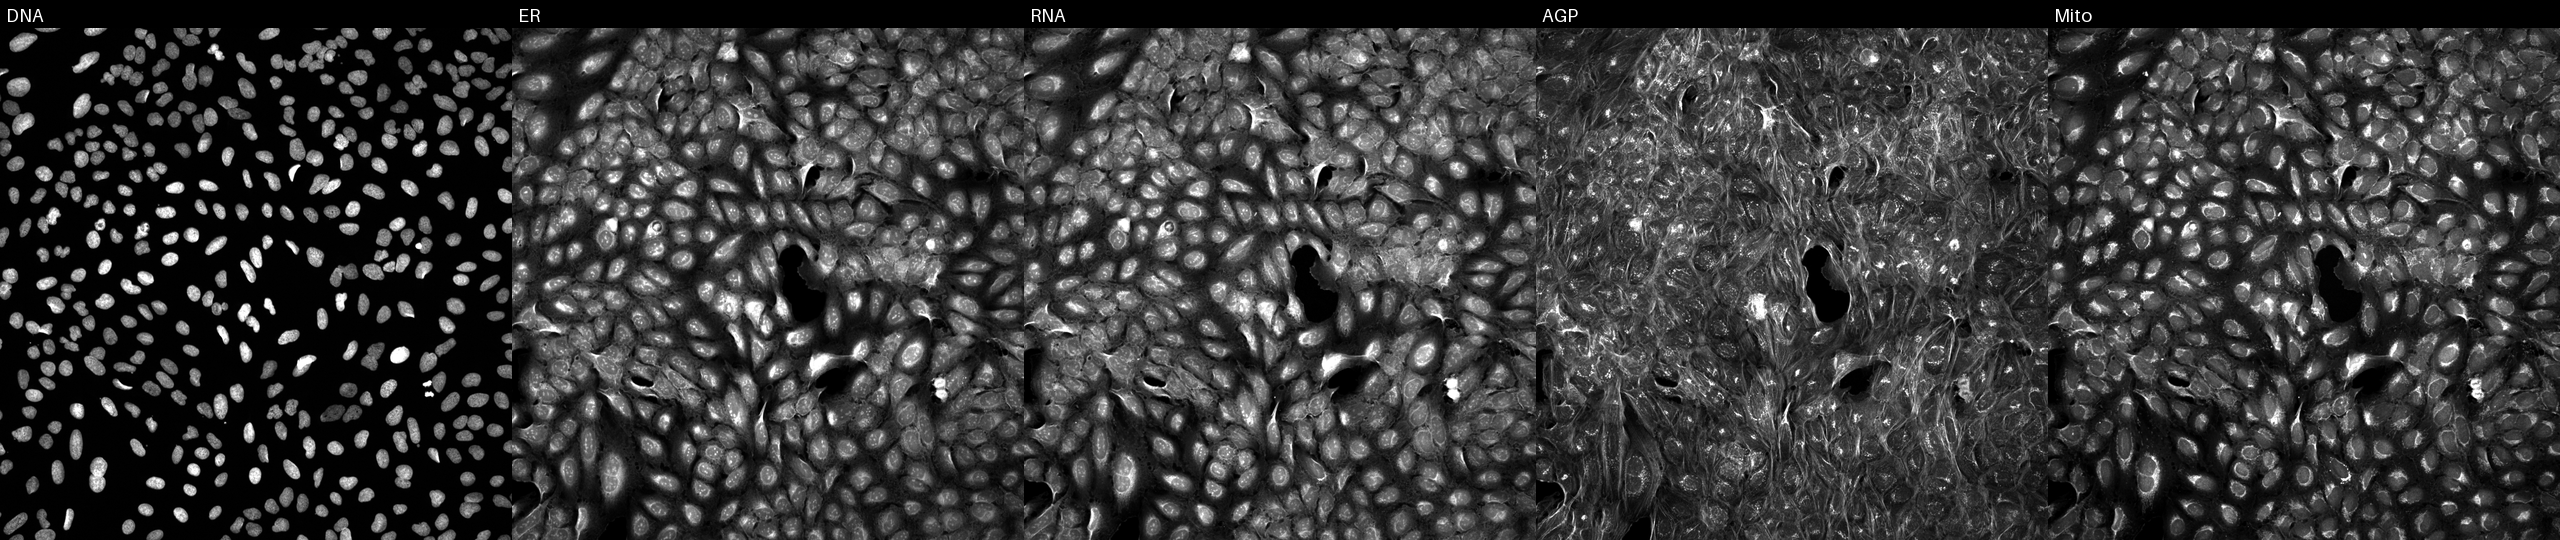
U2OS cells, Cell Painting assay, treated with a small-molecule compound (InChIKey PPLZRSNWAPZNTI-UHFFFAOYSA-N) (JUMP id JCP2022_070140). From left to right: Hoechst 33342, concanavalin A, SYTO 14, phalloidin and WGA, MitoTracker. Each panel is percentile-stretched 16-bit fluorescence.